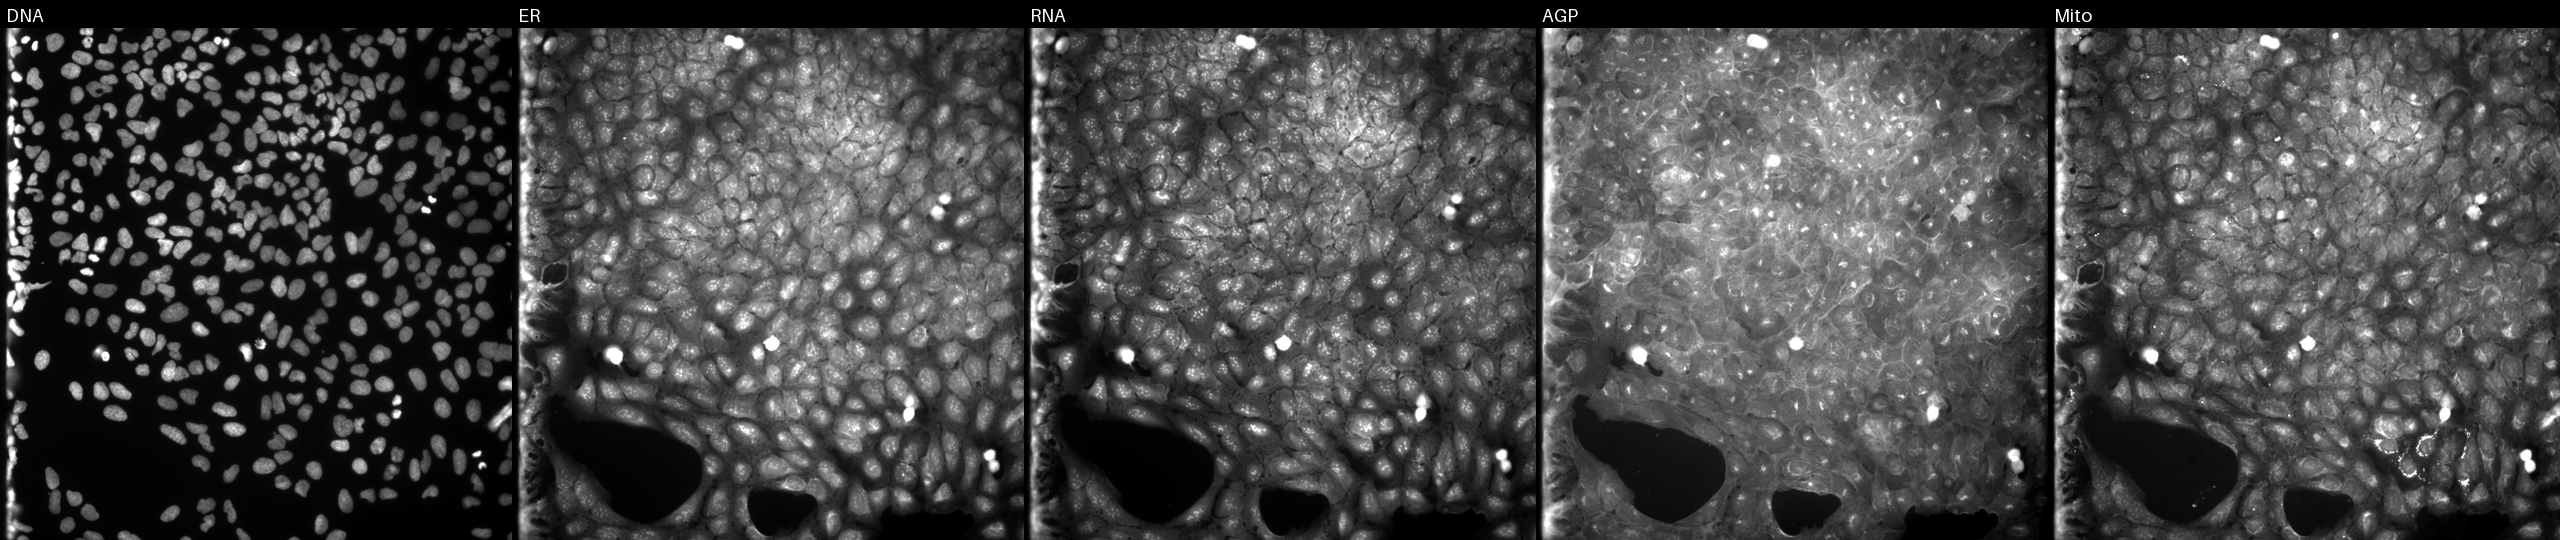
Channels (left→right): DNA (nuclei); ER (endoplasmic reticulum); RNA (nucleoli and cytoplasmic RNA); AGP (actin cytoskeleton, Golgi, and plasma membrane); Mito (mitochondria). U2OS osteosarcoma cells perturbed with a small-molecule compound (InChIKey XTLJZZDJJTWZBL-UHFFFAOYSA-N). Cell Painting assay, JUMP-CP dataset. Source 9, plate GR00003382, well H15.